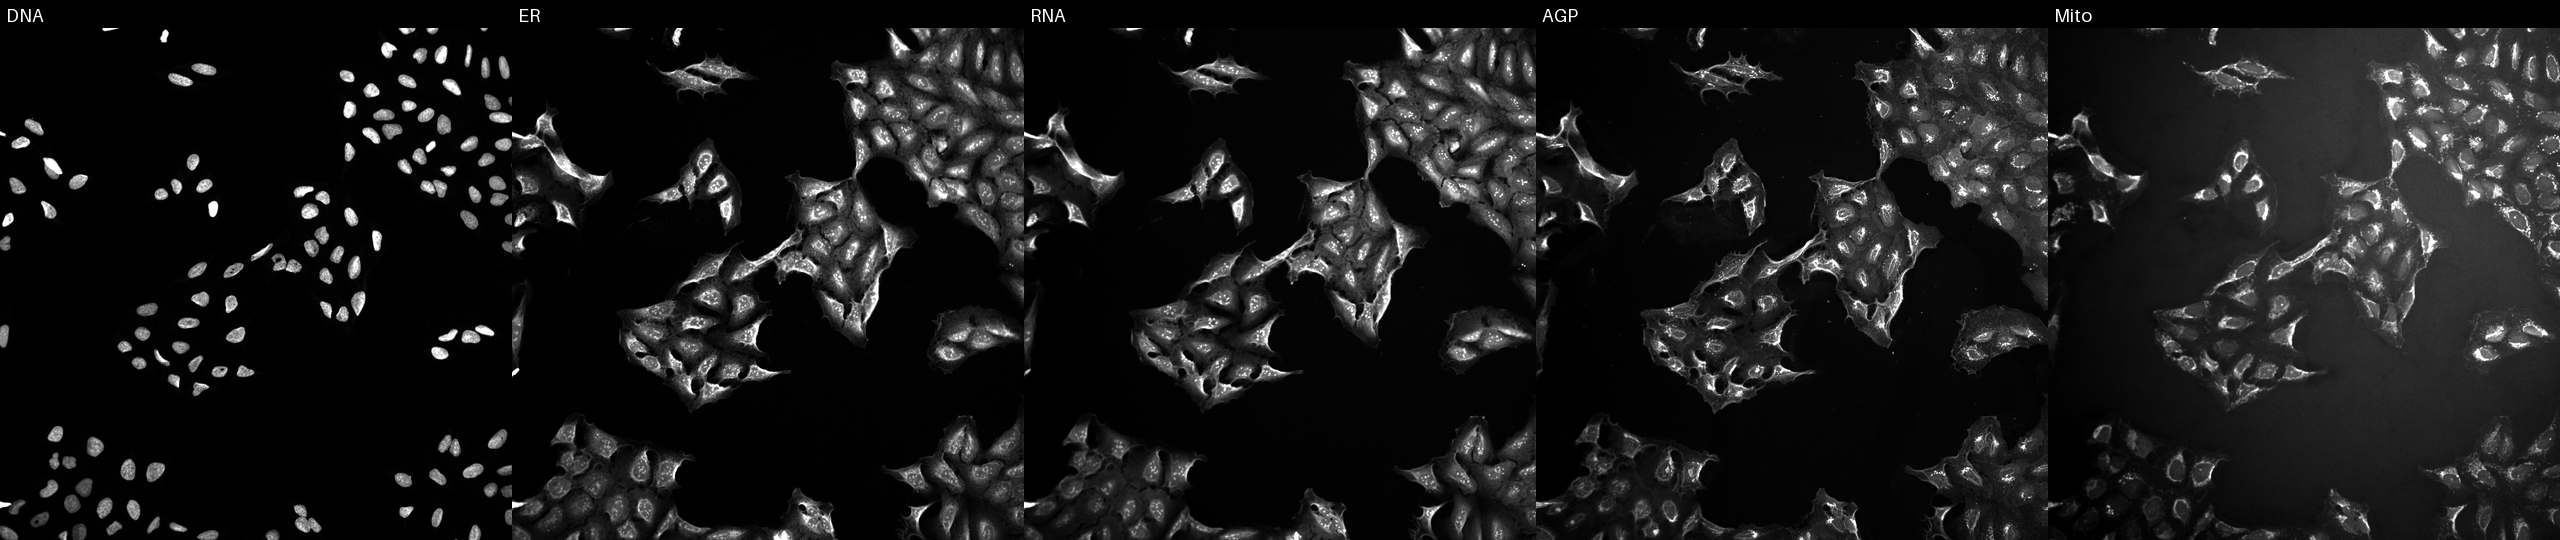
Five-channel Cell Painting image of U2OS cells treated with DMSO vehicle only (negative control). Channels (left→right): DNA (nuclei); ER (endoplasmic reticulum); RNA (nucleoli and cytoplasmic RNA); AGP (actin cytoskeleton, Golgi, and plasma membrane); Mito (mitochondria). Source 10, plate Dest210803-153958, well F21.